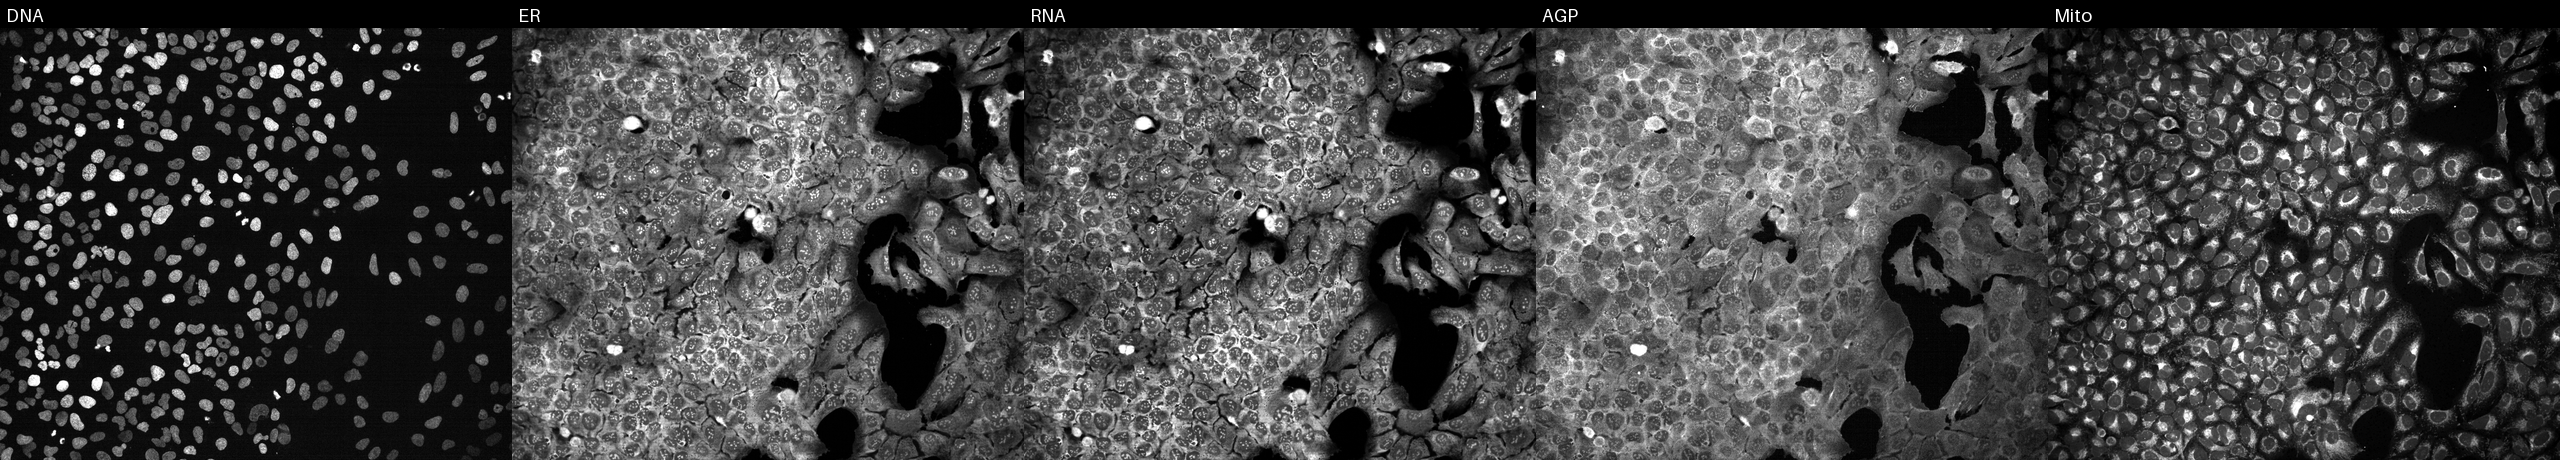
JUMP Cell Painting — CRISPR plate. U2OS cells with SLC13A1 knocked out by CRISPR (JUMP id JCP2022_806373). The five panels, left to right, show Hoechst 33342, concanavalin A, SYTO 14, phalloidin and WGA, MitoTracker.